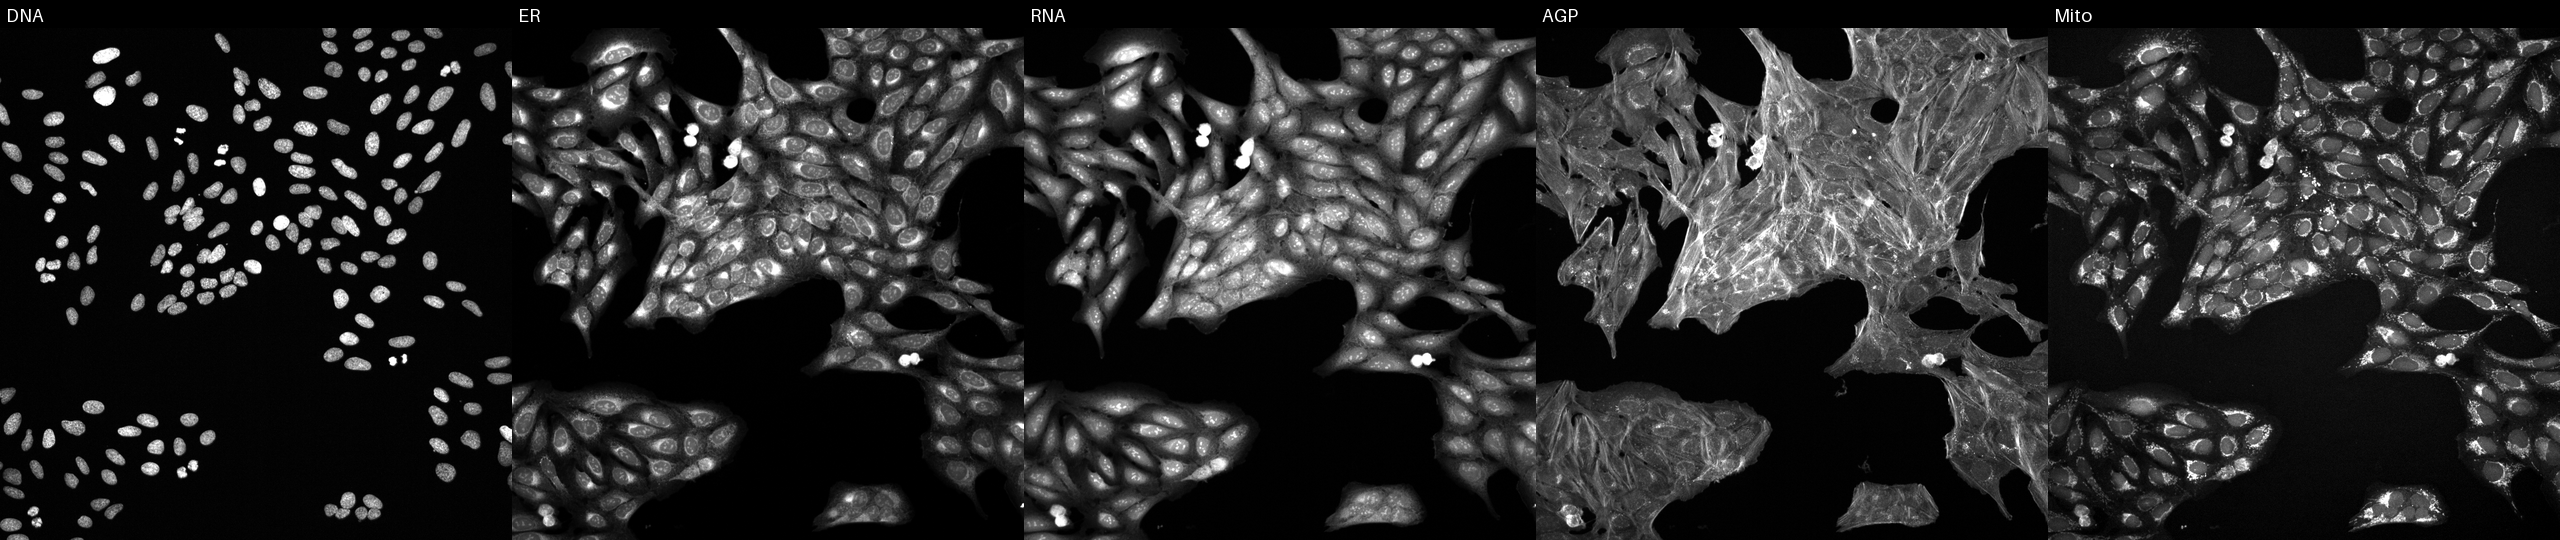
This image strip shows the five Cell Painting channels for a single field of U2OS cells perturbed with a small-molecule compound (InChIKey CUIHSIWYWATEQL-UHFFFAOYSA-N). From left to right: Hoechst 33342, concanavalin A, SYTO 14, phalloidin and WGA, MitoTracker.